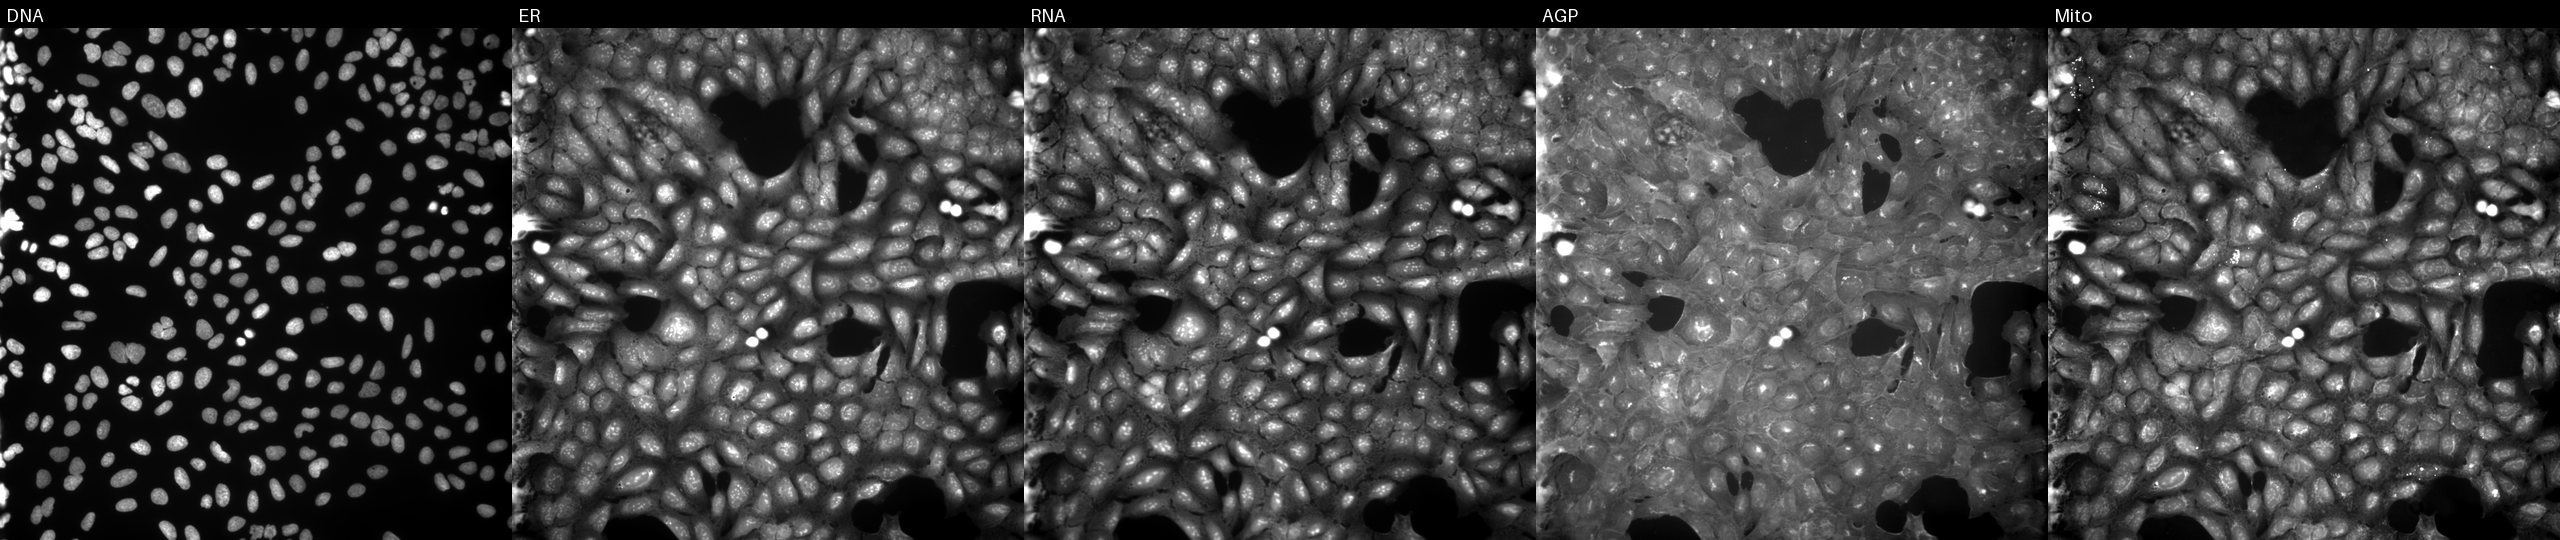
JUMP Cell Painting — COMPOUND plate. U2OS cells treated with TC-S-7004 (positive-control compound). Panels show, left to right, Hoechst 33342, concanavalin A, SYTO 14, phalloidin and WGA, MitoTracker.